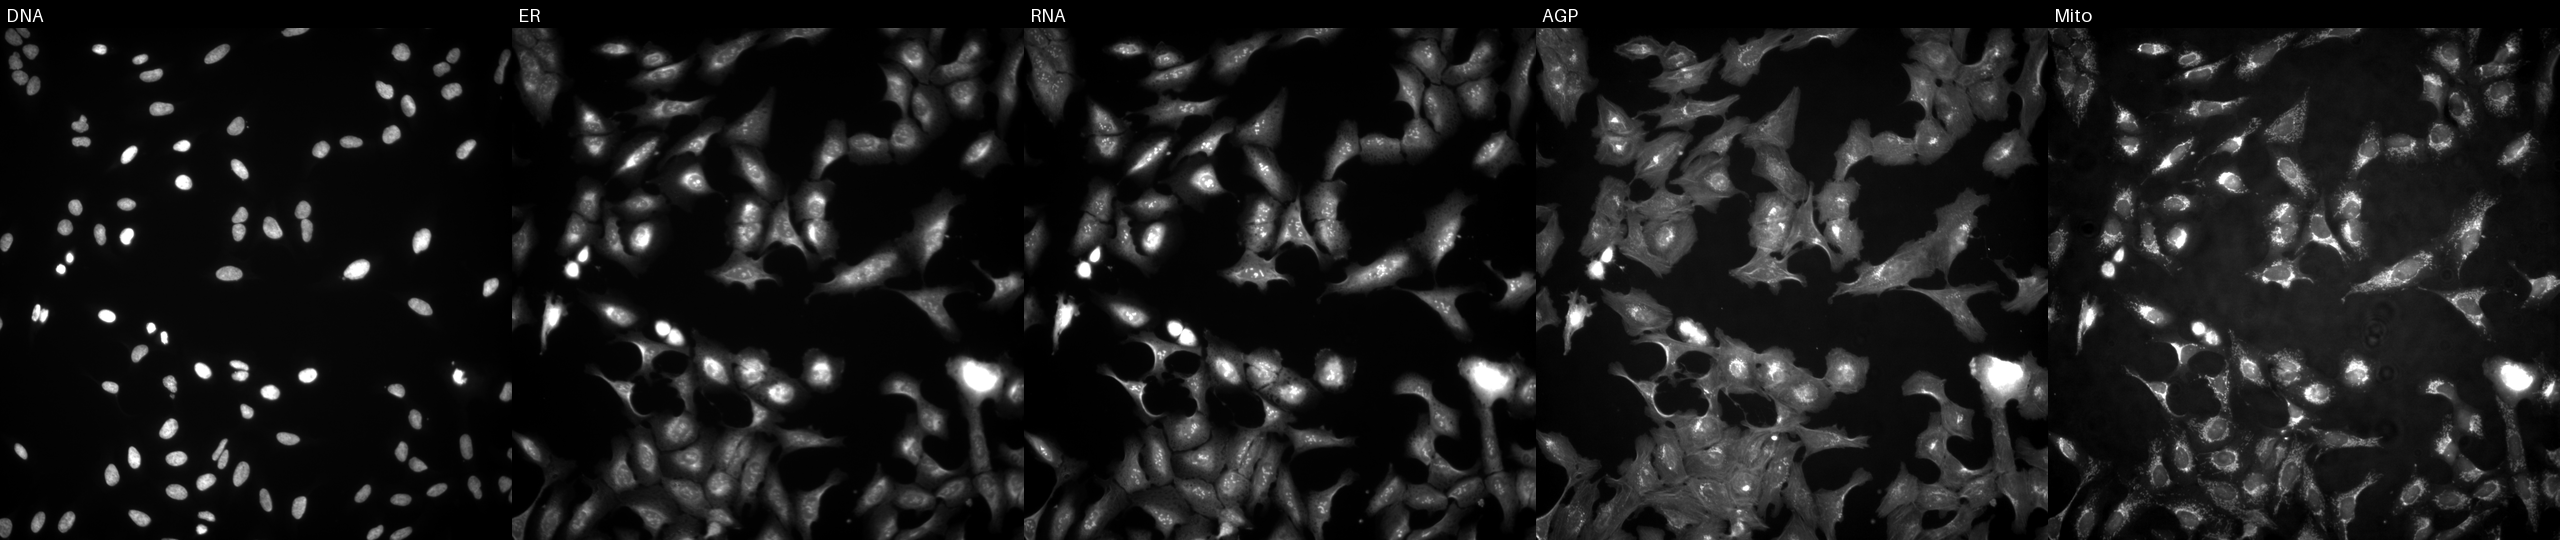
This image strip shows the five Cell Painting channels for a single field of U2OS cells overexpressing AQP12B via ORF transduction (JUMP id JCP2022_905355). The five panels, left to right, show Hoechst 33342, concanavalin A, SYTO 14, phalloidin and WGA, MitoTracker.